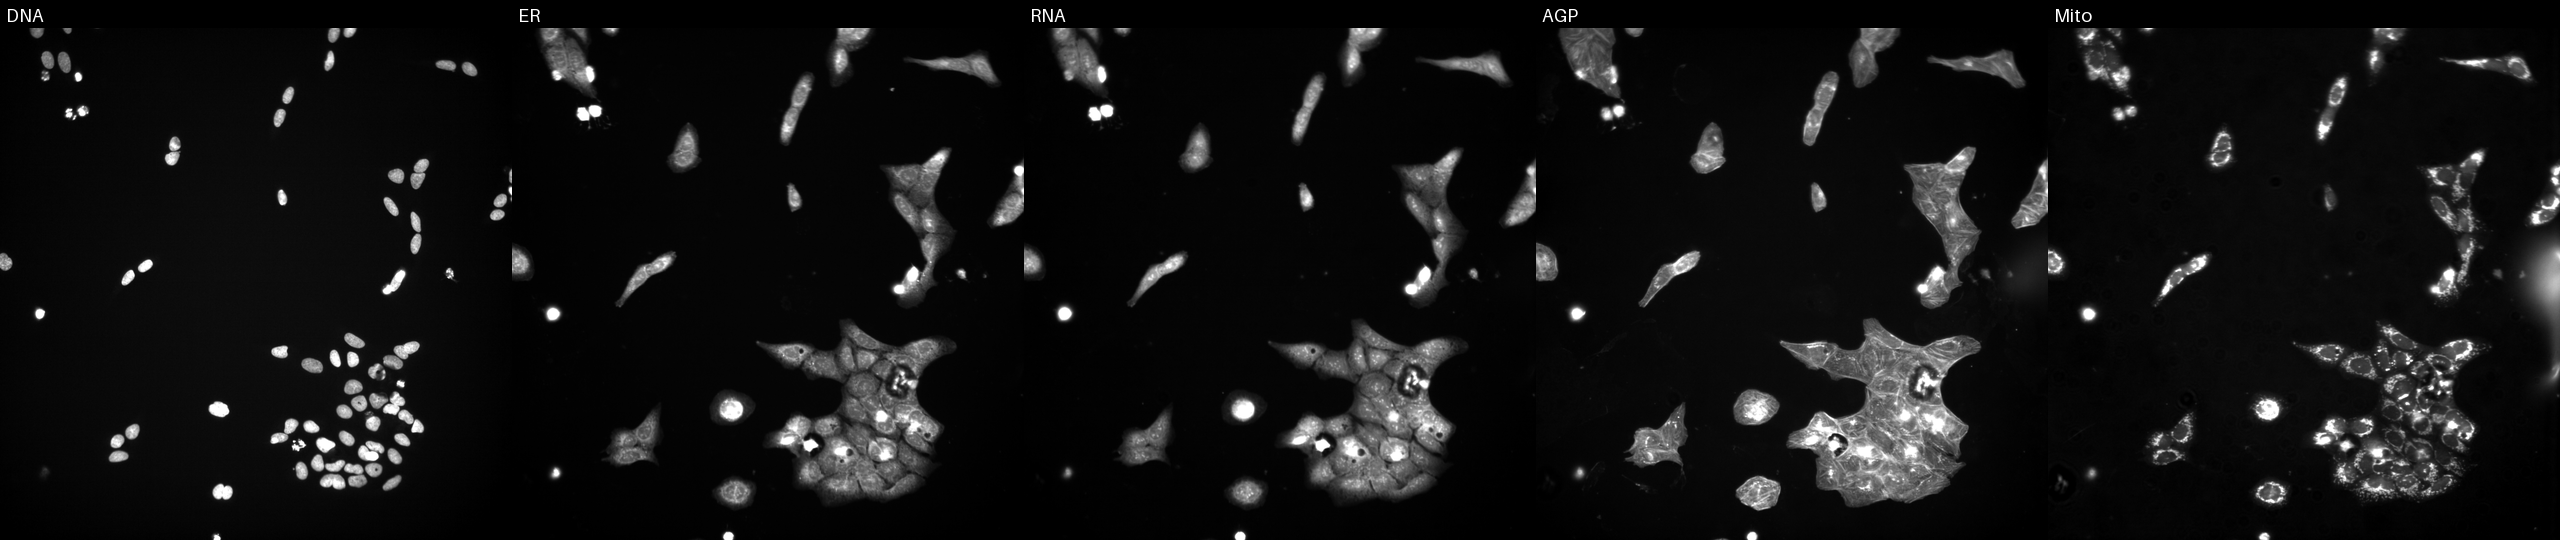
Five-channel Cell Painting image of U2OS cells treated with a small-molecule compound. The five panels, left to right, show DNA, ER, RNA, AGP, and Mito.